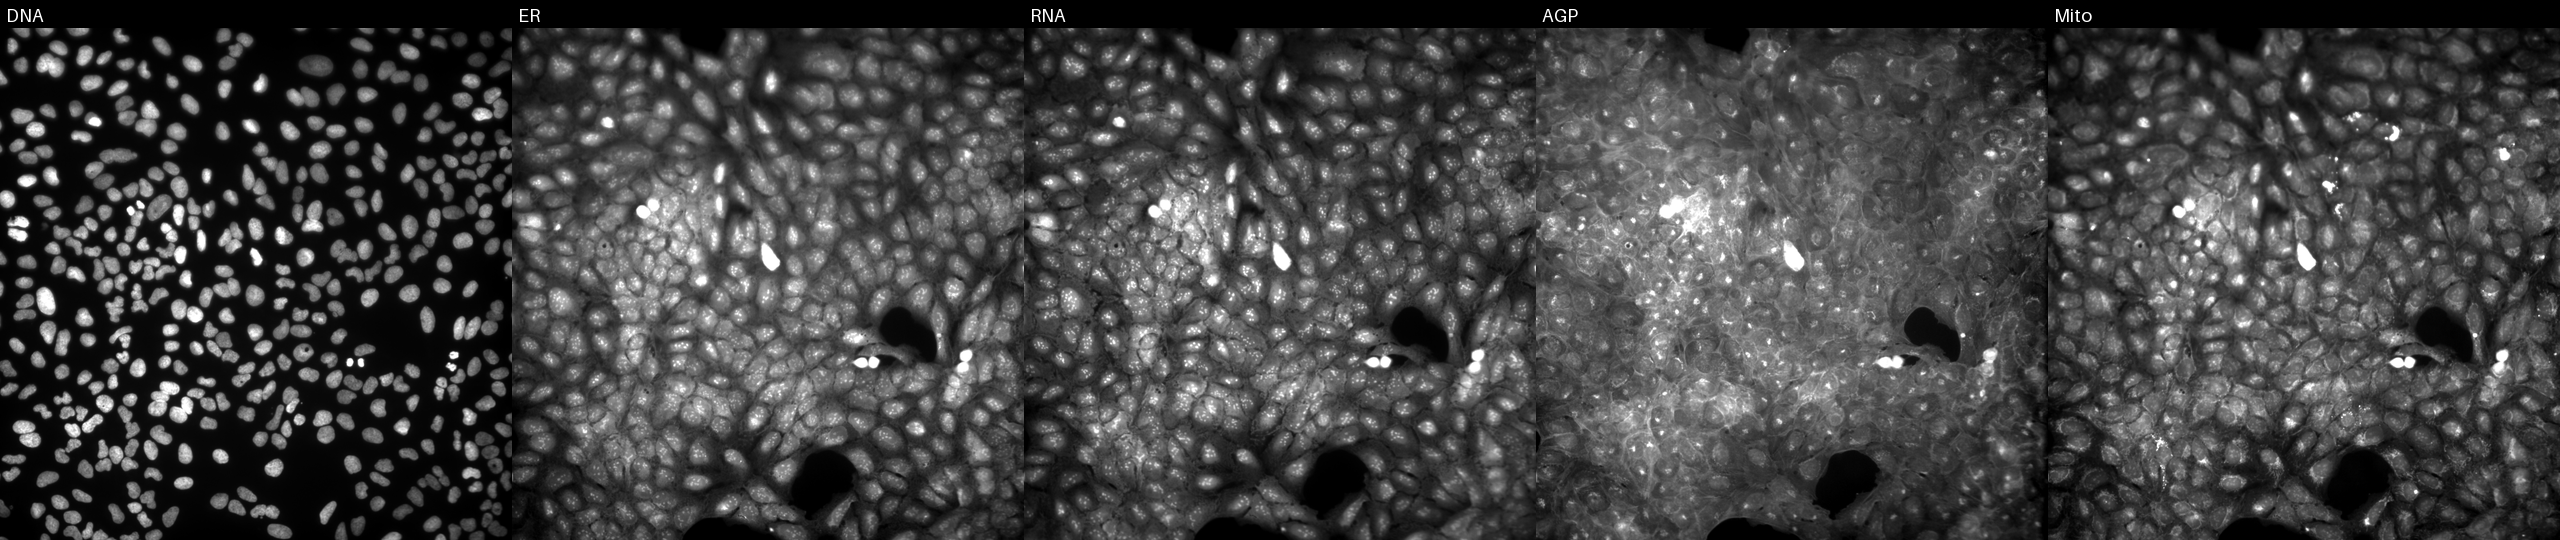
Five-channel Cell Painting image of U2OS cells treated with a small-molecule compound. Channels (left→right): Hoechst 33342, concanavalin A, SYTO 14, phalloidin and WGA, MitoTracker.